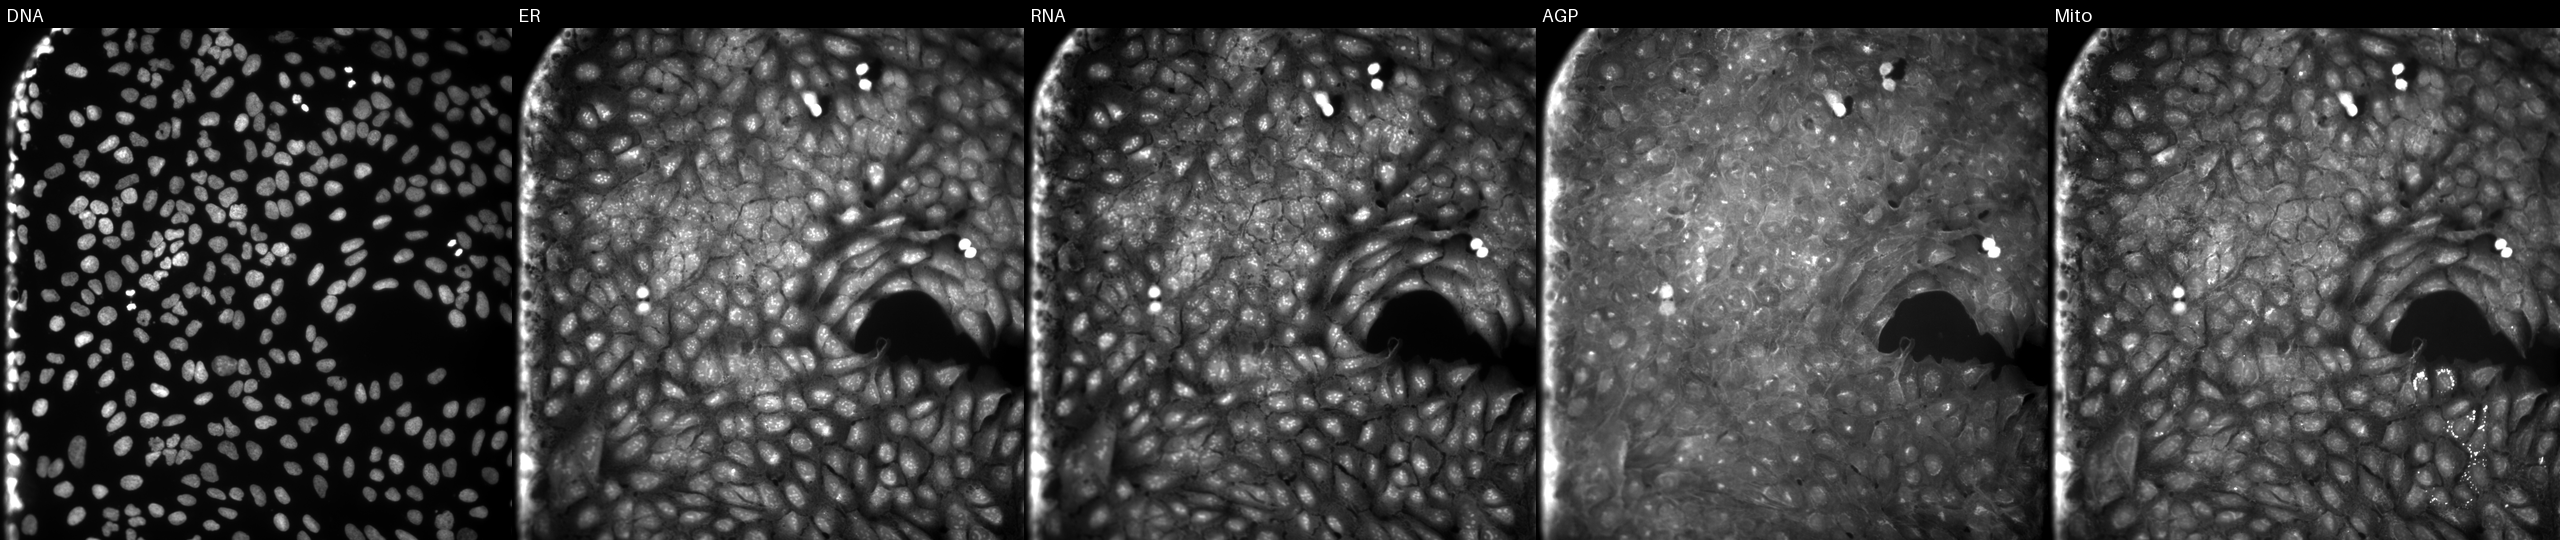
The five panels, left to right, show DNA (nuclei); ER (endoplasmic reticulum); RNA (nucleoli and cytoplasmic RNA); AGP (actin cytoskeleton, Golgi, and plasma membrane); Mito (mitochondria). U2OS osteosarcoma cells exposed to a small-molecule compound (InChIKey DVAKTTNLLGLIPD-UHFFFAOYSA-N). Cell Painting assay, JUMP-CP dataset.